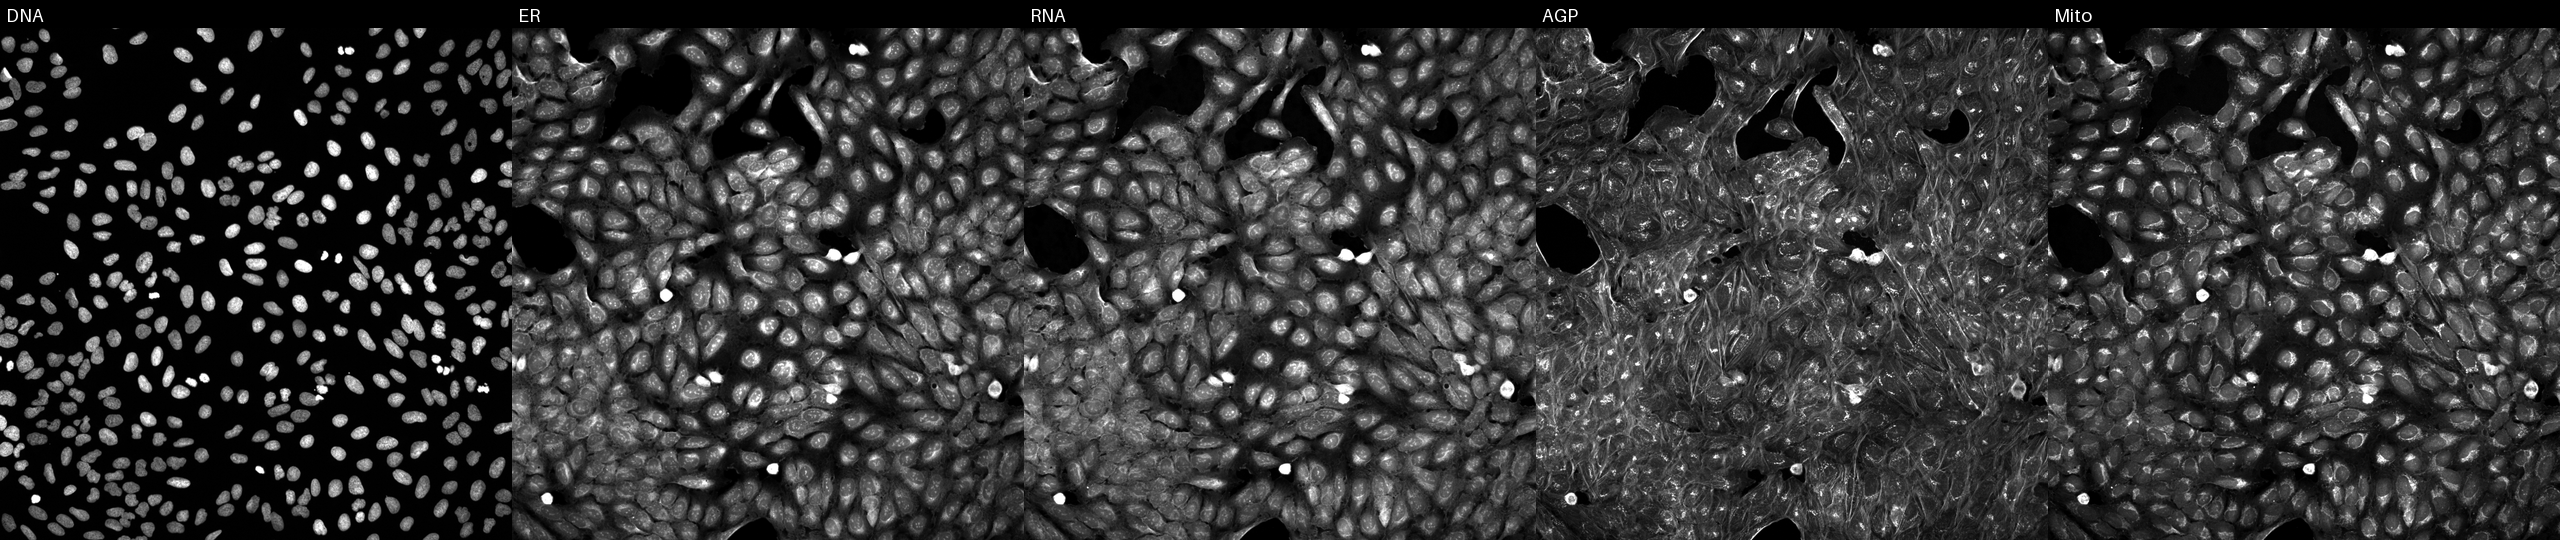
Five-channel Cell Painting image of U2OS cells exposed to a small-molecule compound (InChIKey BHNLIWJROOVECT-UHFFFAOYSA-N) (JUMP id JCP2022_006400). The five panels, left to right, show DNA, ER, RNA, AGP, and Mito.